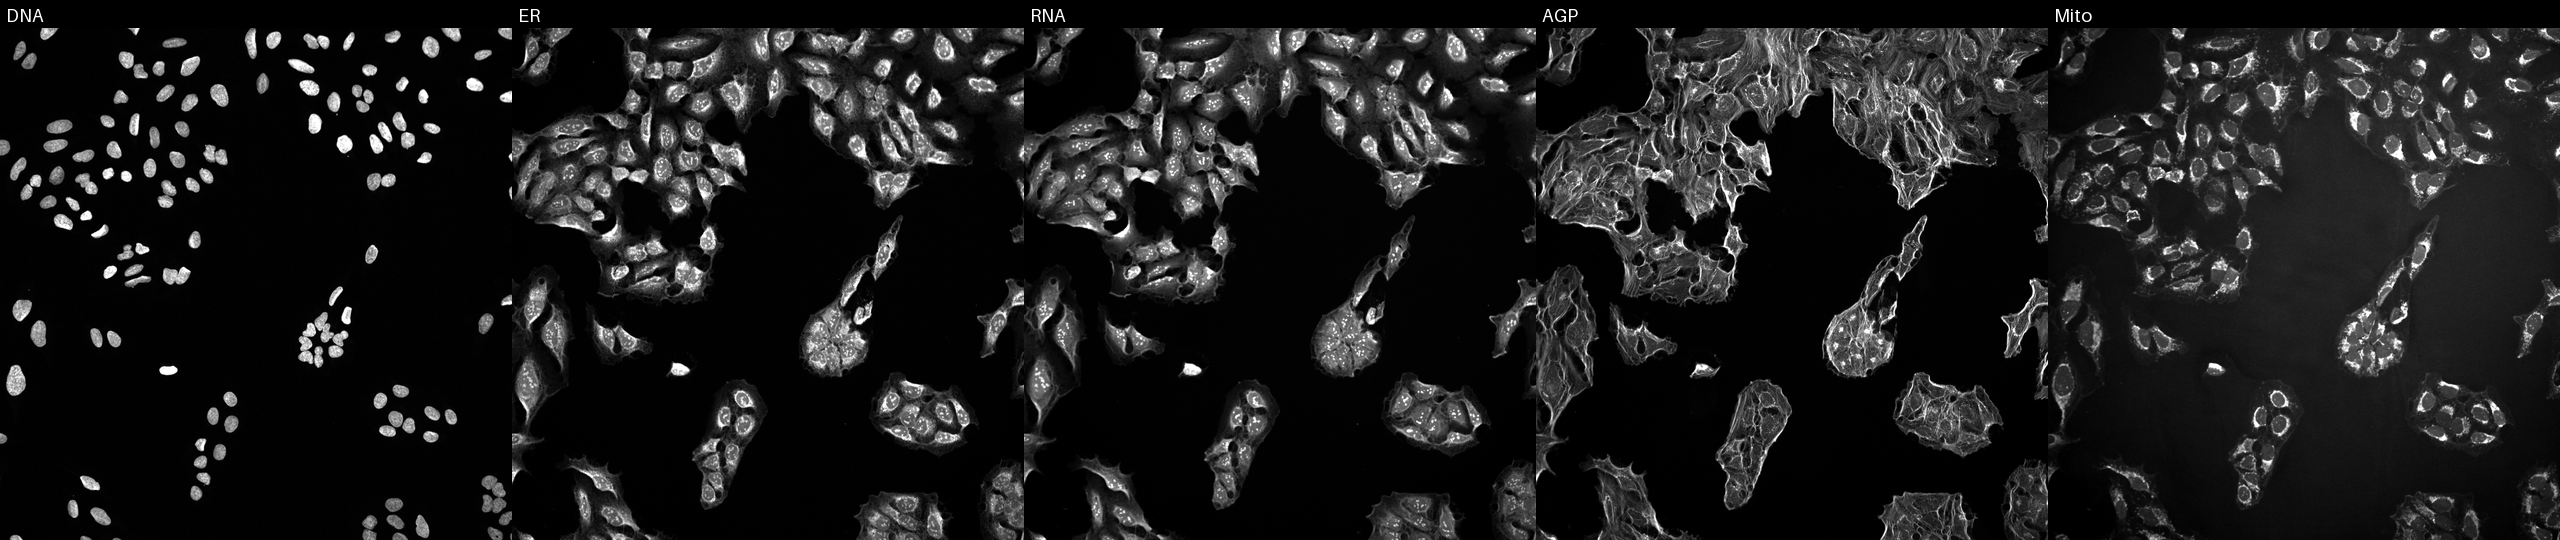
Panels show, left to right, DNA (nuclei); ER (endoplasmic reticulum); RNA (nucleoli and cytoplasmic RNA); AGP (actin cytoskeleton, Golgi, and plasma membrane); Mito (mitochondria). U2OS osteosarcoma cells exposed to a small-molecule compound (InChIKey UPWGQKDVAURUGE-UHFFFAOYSA-N). Cell Painting assay, JUMP-CP dataset.